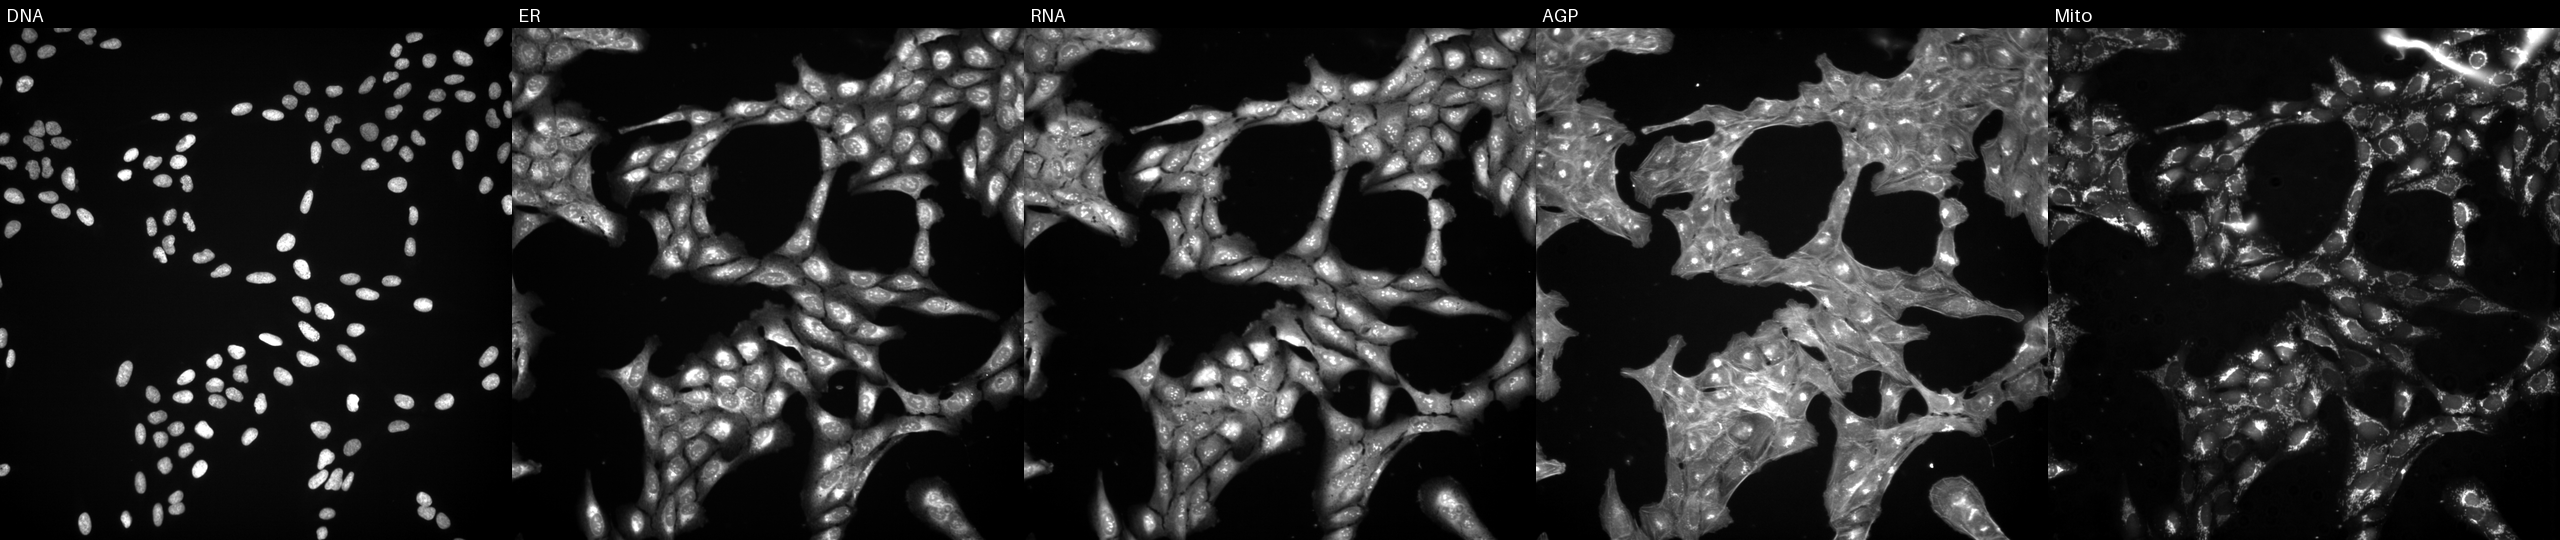
JUMP Cell Painting — COMPOUND plate. U2OS cells treated with a small-molecule compound (InChIKey KMYIWFJGYPZLSF-UHFFFAOYSA-N). The five panels, left to right, show Hoechst 33342, concanavalin A, SYTO 14, phalloidin and WGA, MitoTracker. Source 3, plate BR5867b3, well B20.